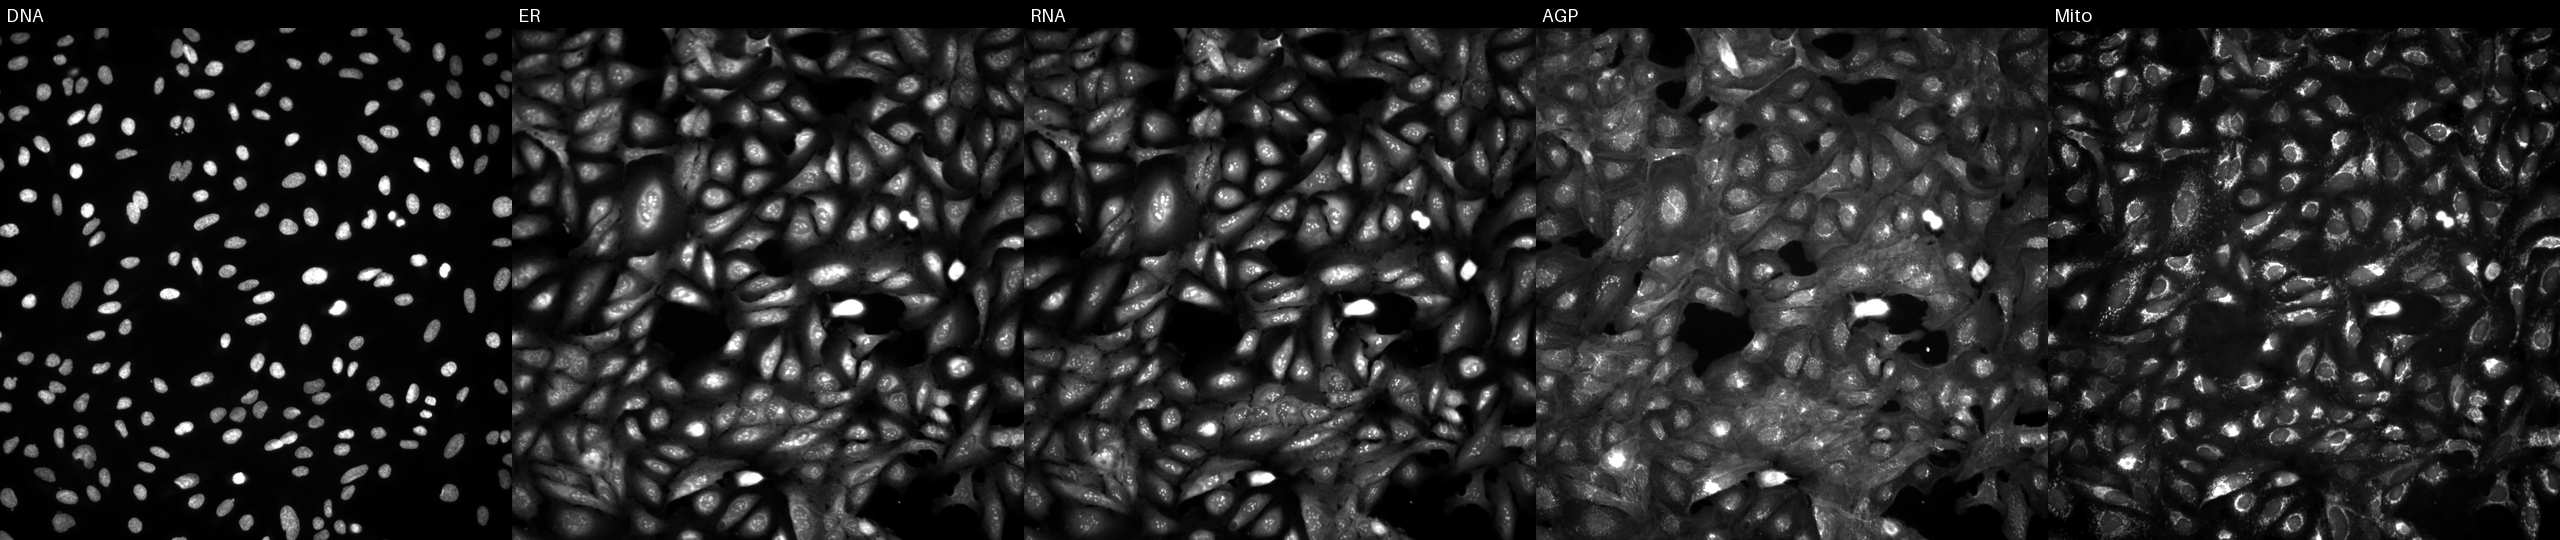
This image strip shows the five Cell Painting channels for a single field of U2OS cells untreated (empty-well control). Panels show, left to right, Hoechst 33342, concanavalin A, SYTO 14, phalloidin and WGA, MitoTracker.